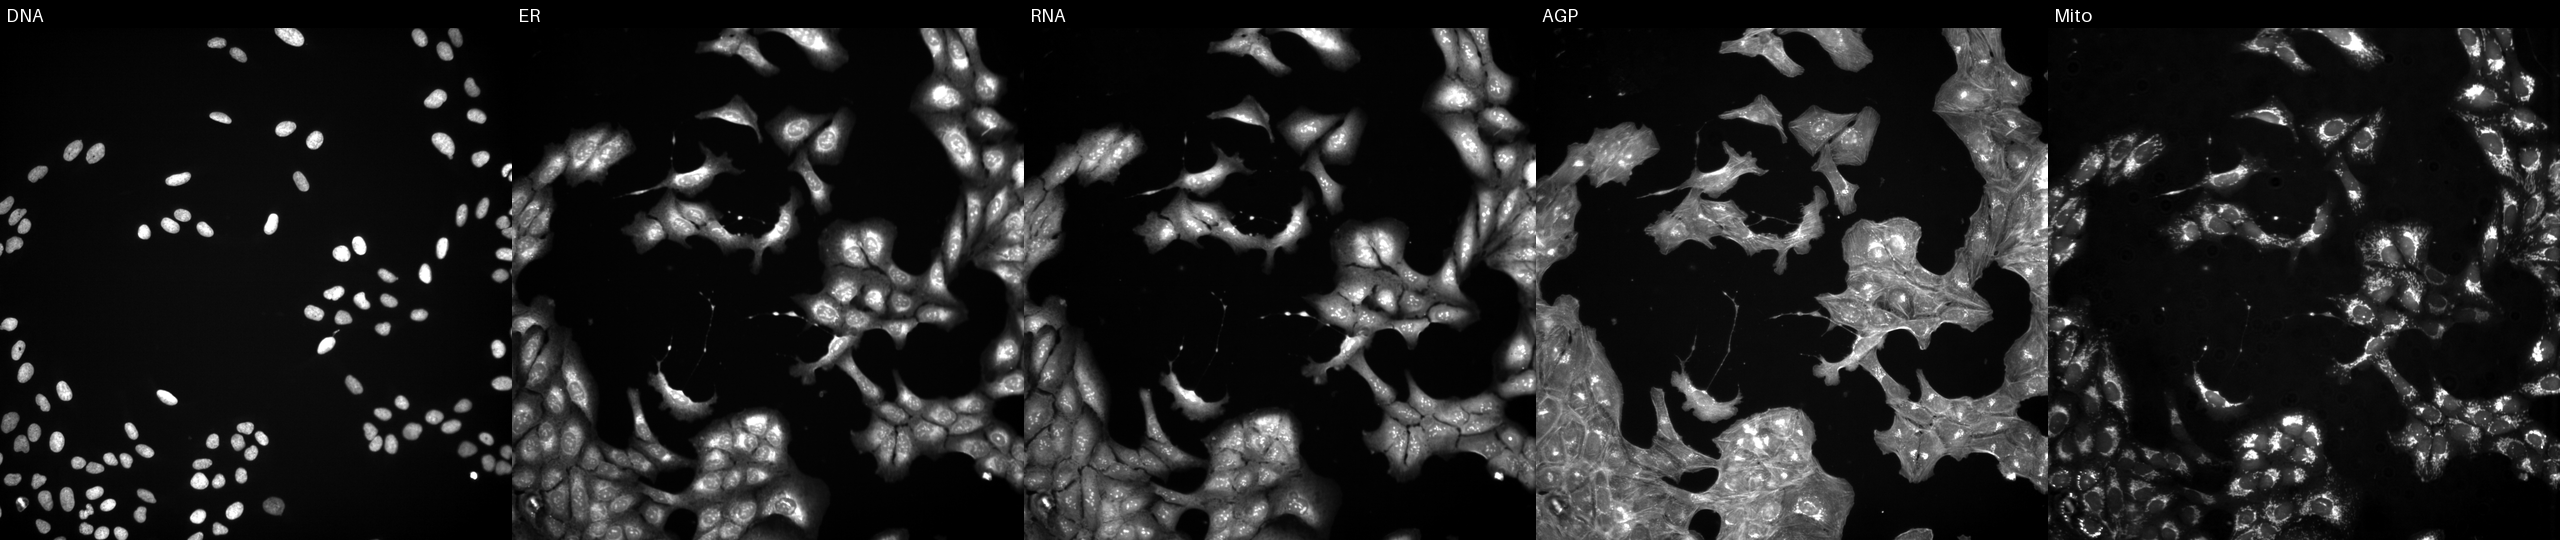
High-content fluorescence microscopy (Cell Painting). Cell line: U2OS. Perturbation: treated with a small-molecule compound (InChIKey NHXLMOGPVYXJNR-UHFFFAOYSA-N). From left to right: Hoechst 33342, concanavalin A, SYTO 14, phalloidin and WGA, MitoTracker.